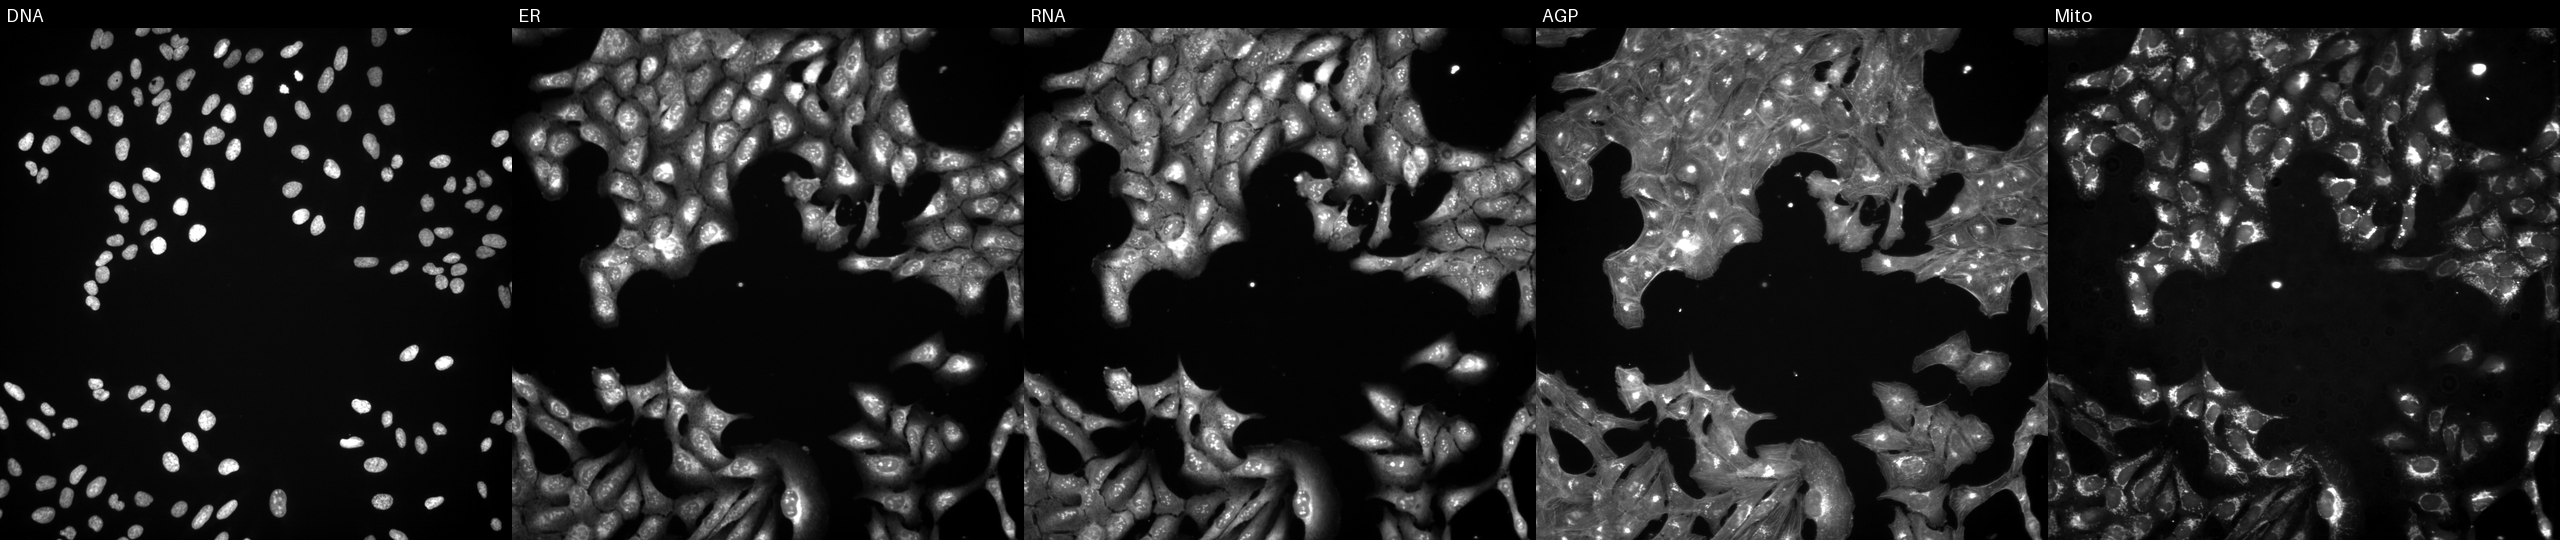
This image strip shows the five Cell Painting channels for a single field of U2OS cells treated with a small-molecule compound (InChIKey MFDFERRIHVXMIY-UHFFFAOYSA-N) (JUMP id JCP2022_053734). Channels (left→right): DNA, ER, RNA, AGP, and Mito.